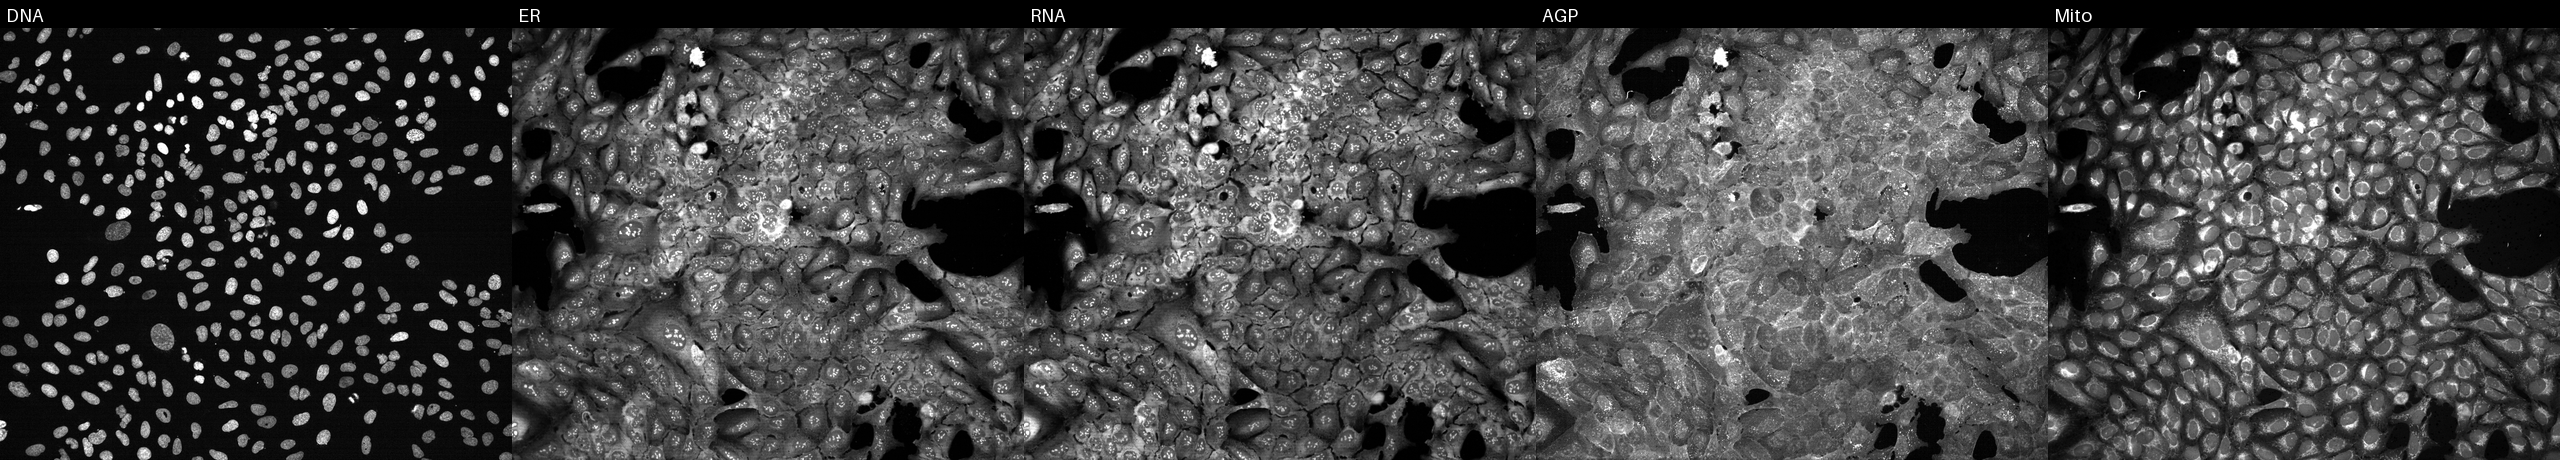
U2OS cells, Cell Painting assay, with CROT knocked out by CRISPR (JUMP id JCP2022_801513). From left to right: DNA, ER, RNA, AGP, and Mito. Each panel is percentile-stretched 16-bit fluorescence. Source 13, plate CP-CC9-R5-01, well H11.